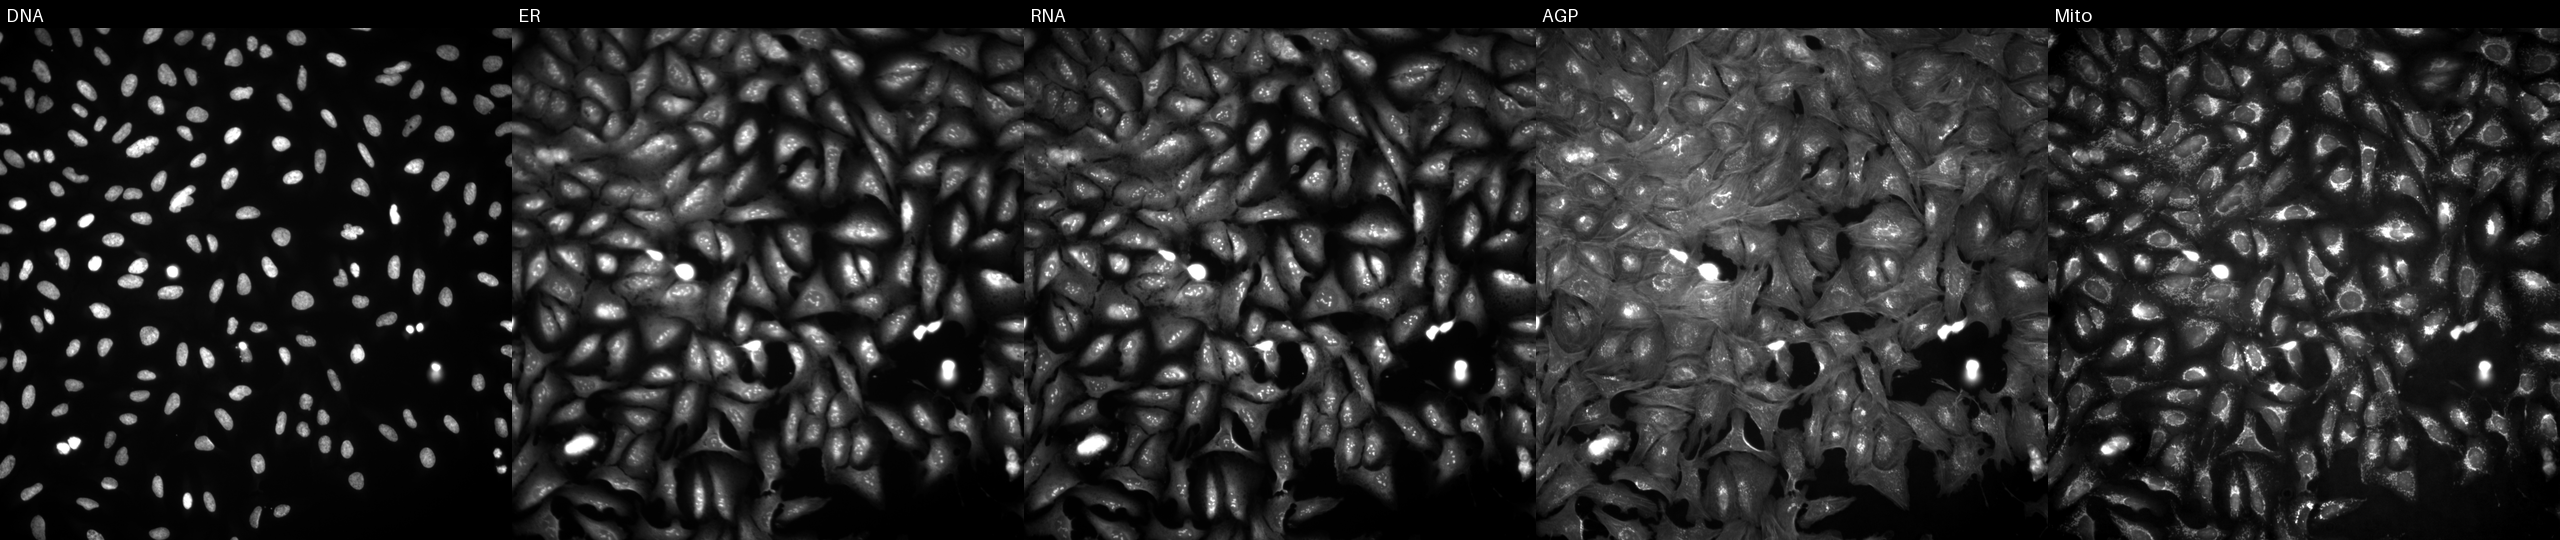
U2OS cells, Cell Painting assay, transduced with an ORF construct for CCDC136 (JUMP id JCP2022_911640). Panels show, left to right, DNA, ER, RNA, AGP, and Mito. Each panel is percentile-stretched 16-bit fluorescence. Source 4, plate BR00124784, well E04.